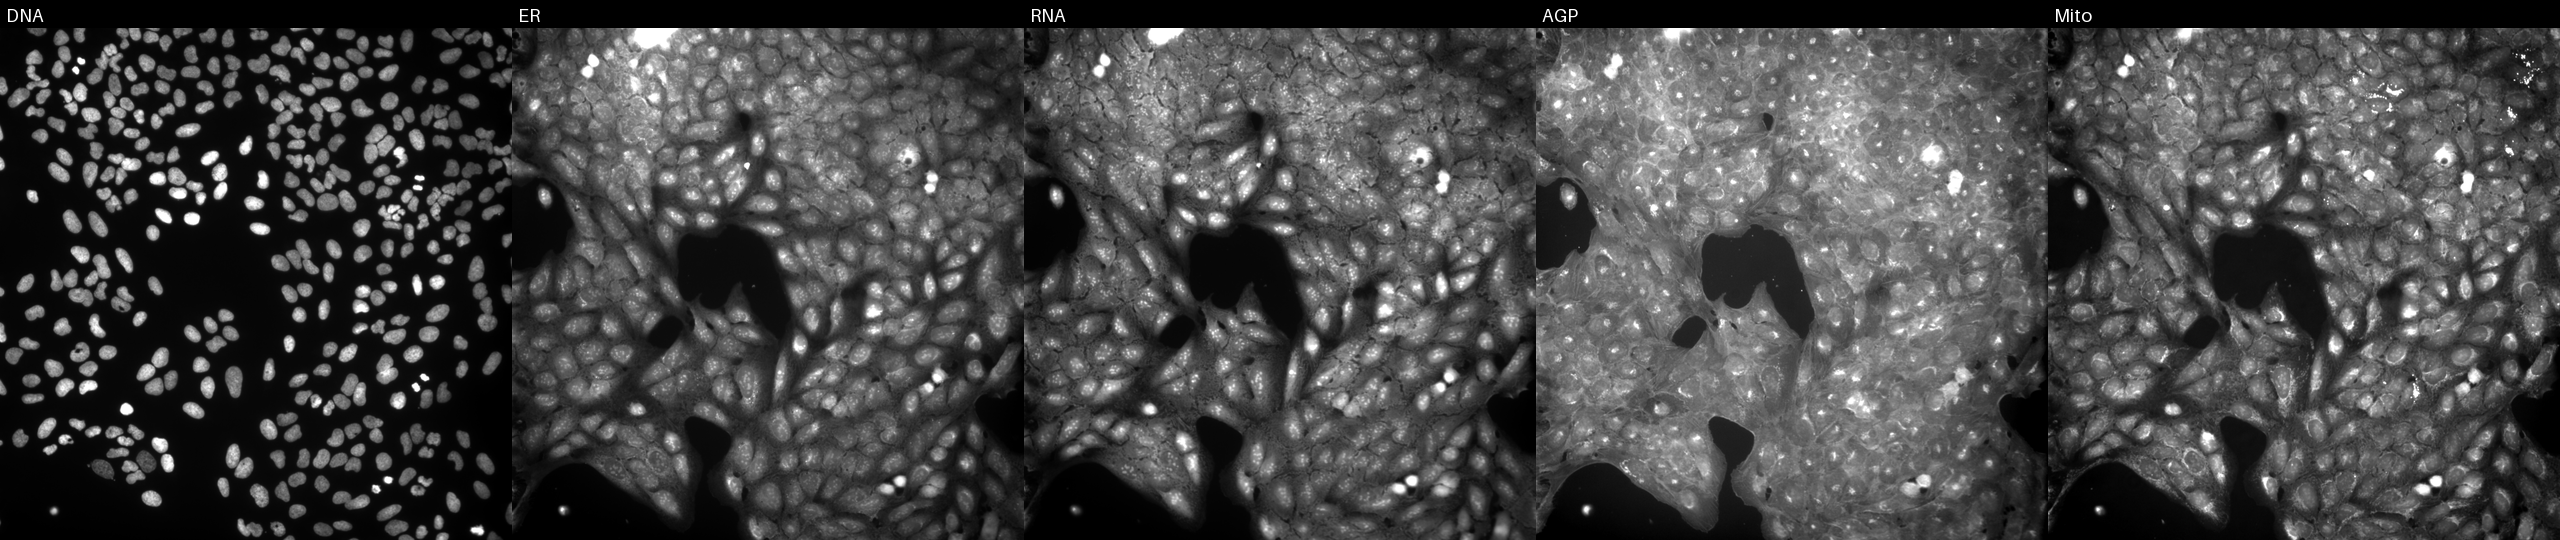
JUMP Cell Painting — COMPOUND plate. U2OS cells perturbed with a small-molecule compound. The five panels, left to right, show DNA, ER, RNA, AGP, and Mito. Source 9, plate GR00003381, well I27.